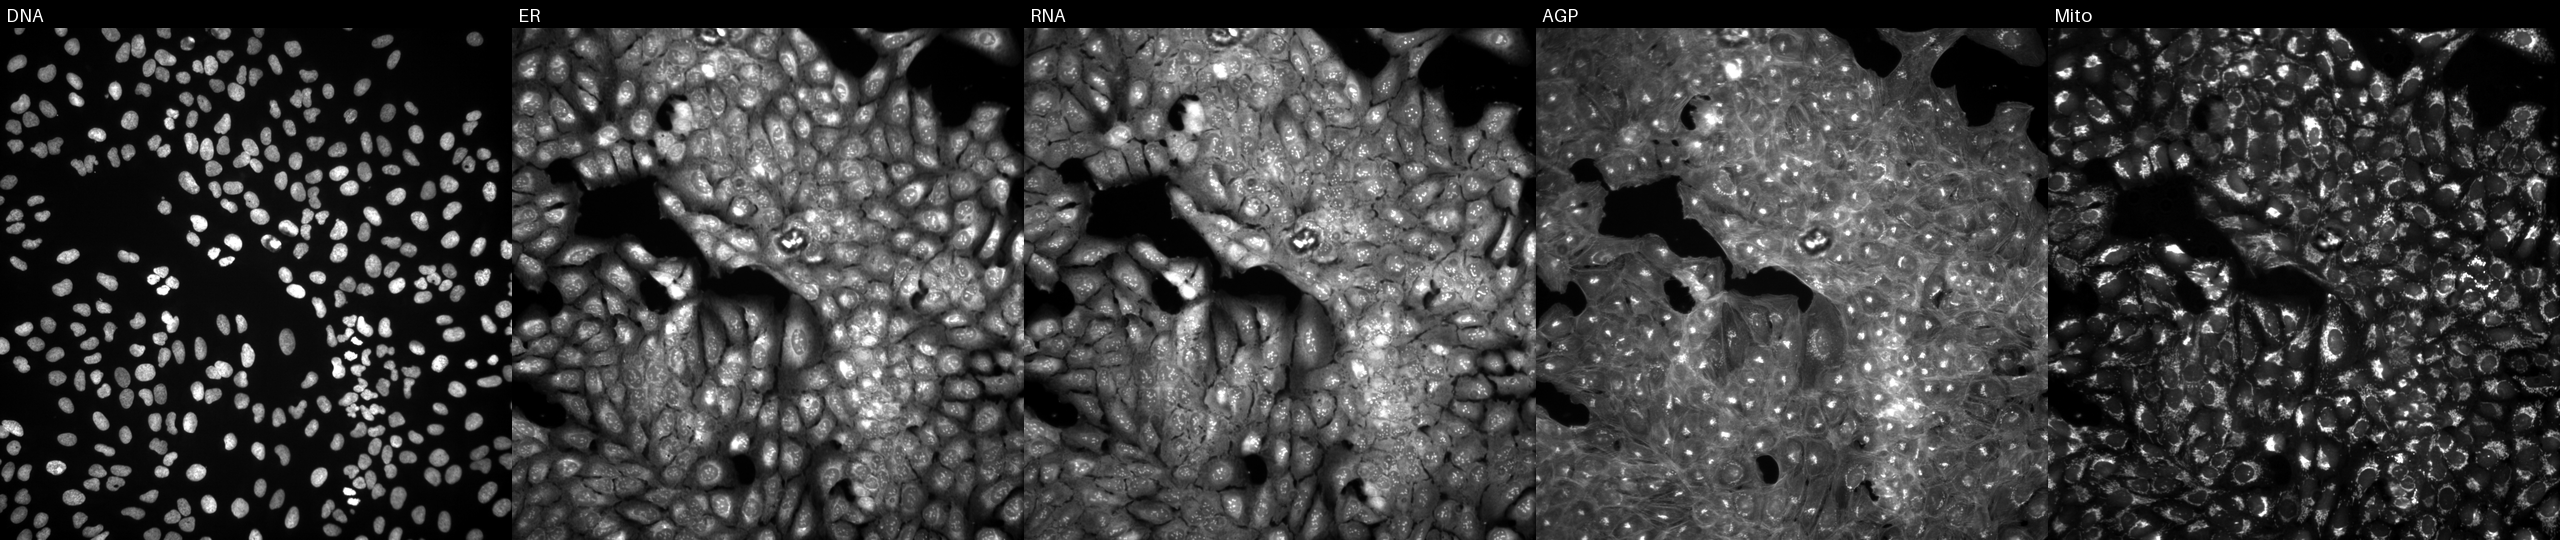
JUMP Cell Painting — COMPOUND plate. U2OS cells treated with a small-molecule compound [SMILES: Cc1sc2ncnc(N(C)Cc3ccco3)c2c1C] (JUMP id JCP2022_002973). The five panels, left to right, show DNA (nuclei); ER (endoplasmic reticulum); RNA (nucleoli and cytoplasmic RNA); AGP (actin cytoskeleton, Golgi, and plasma membrane); Mito (mitochondria). Source 3, plate BR5867a3, well D03.